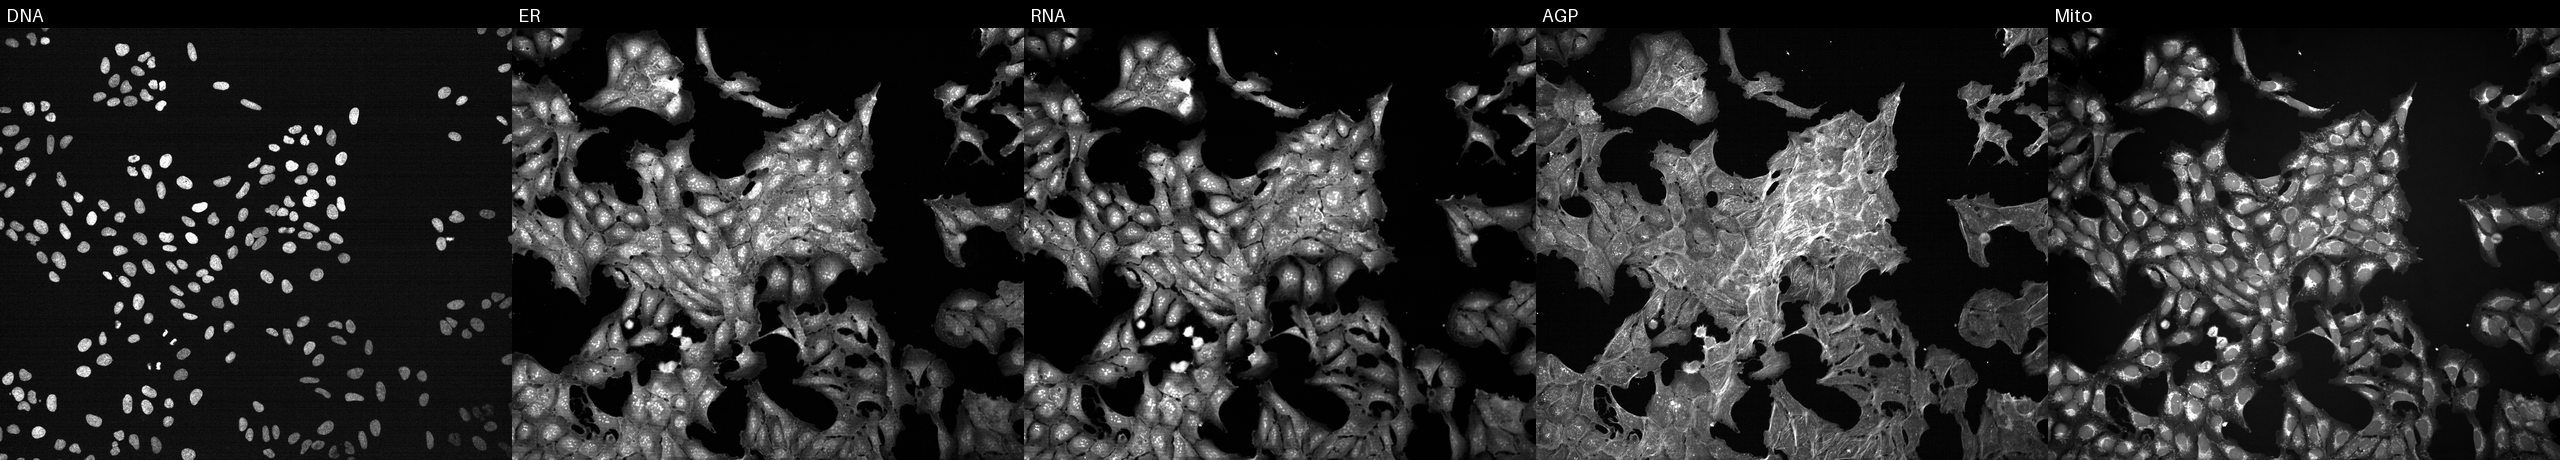
High-content fluorescence microscopy (Cell Painting). Cell line: U2OS. Perturbation: exposed to DMSO alone as a negative control (JUMP id JCP2022_033924). The five panels, left to right, show DNA, ER, RNA, AGP, and Mito.